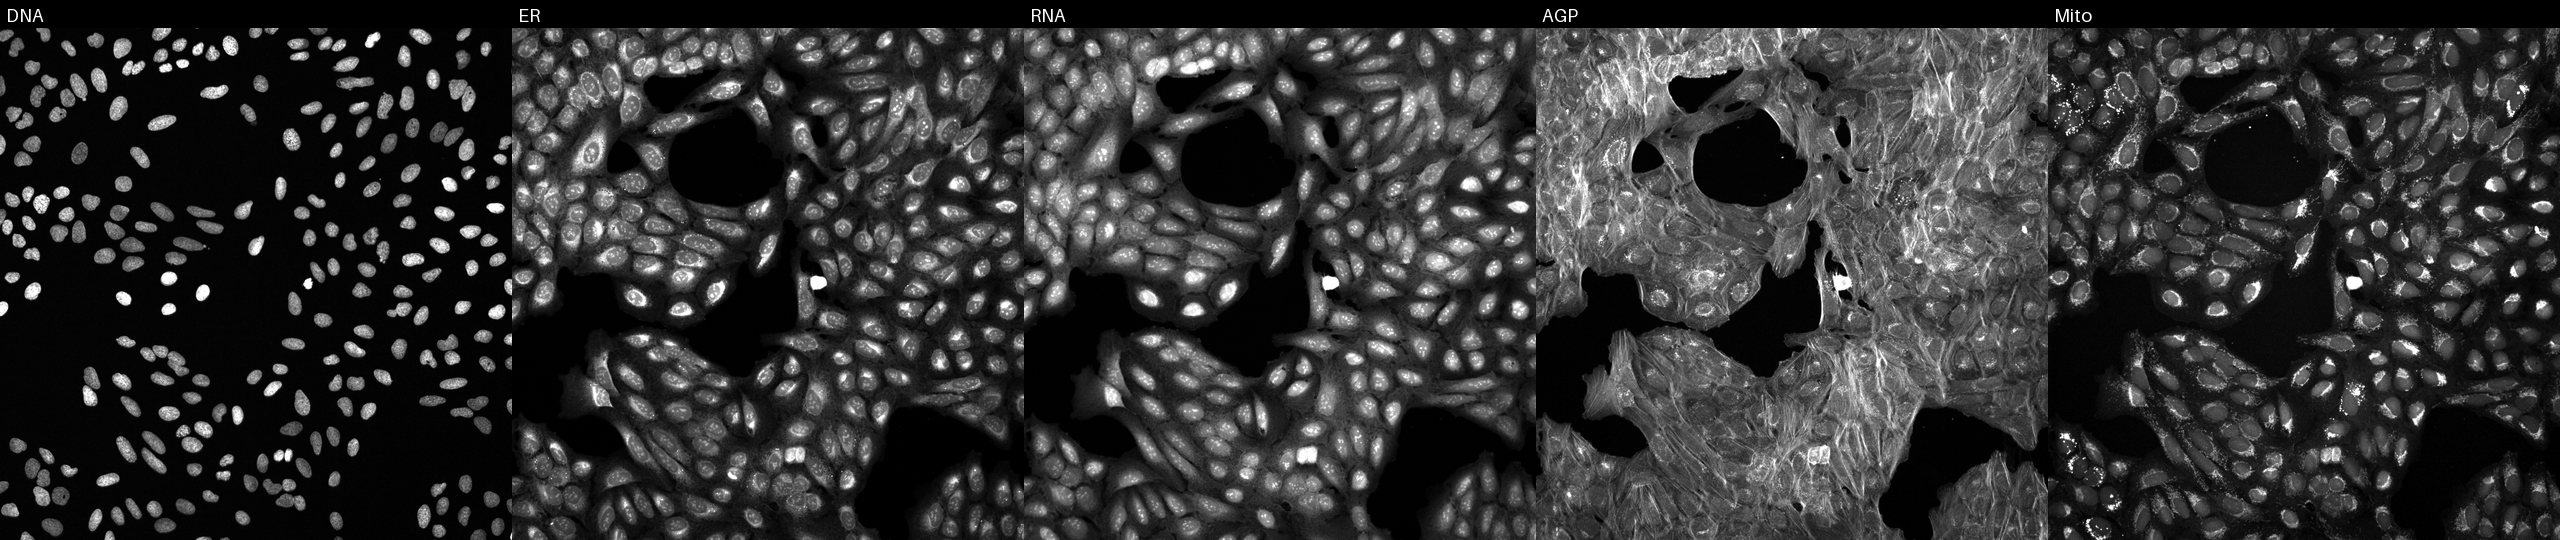
Channels (left→right): Hoechst 33342, concanavalin A, SYTO 14, phalloidin and WGA, MitoTracker. U2OS osteosarcoma cells treated with a small-molecule compound [SMILES: CS(=O)(=O)Nc1ccc(-c2coc3cc(OCc4cccc(C(=O)O)c4)ccc3c2=O)cc1]. Cell Painting assay, JUMP-CP dataset.